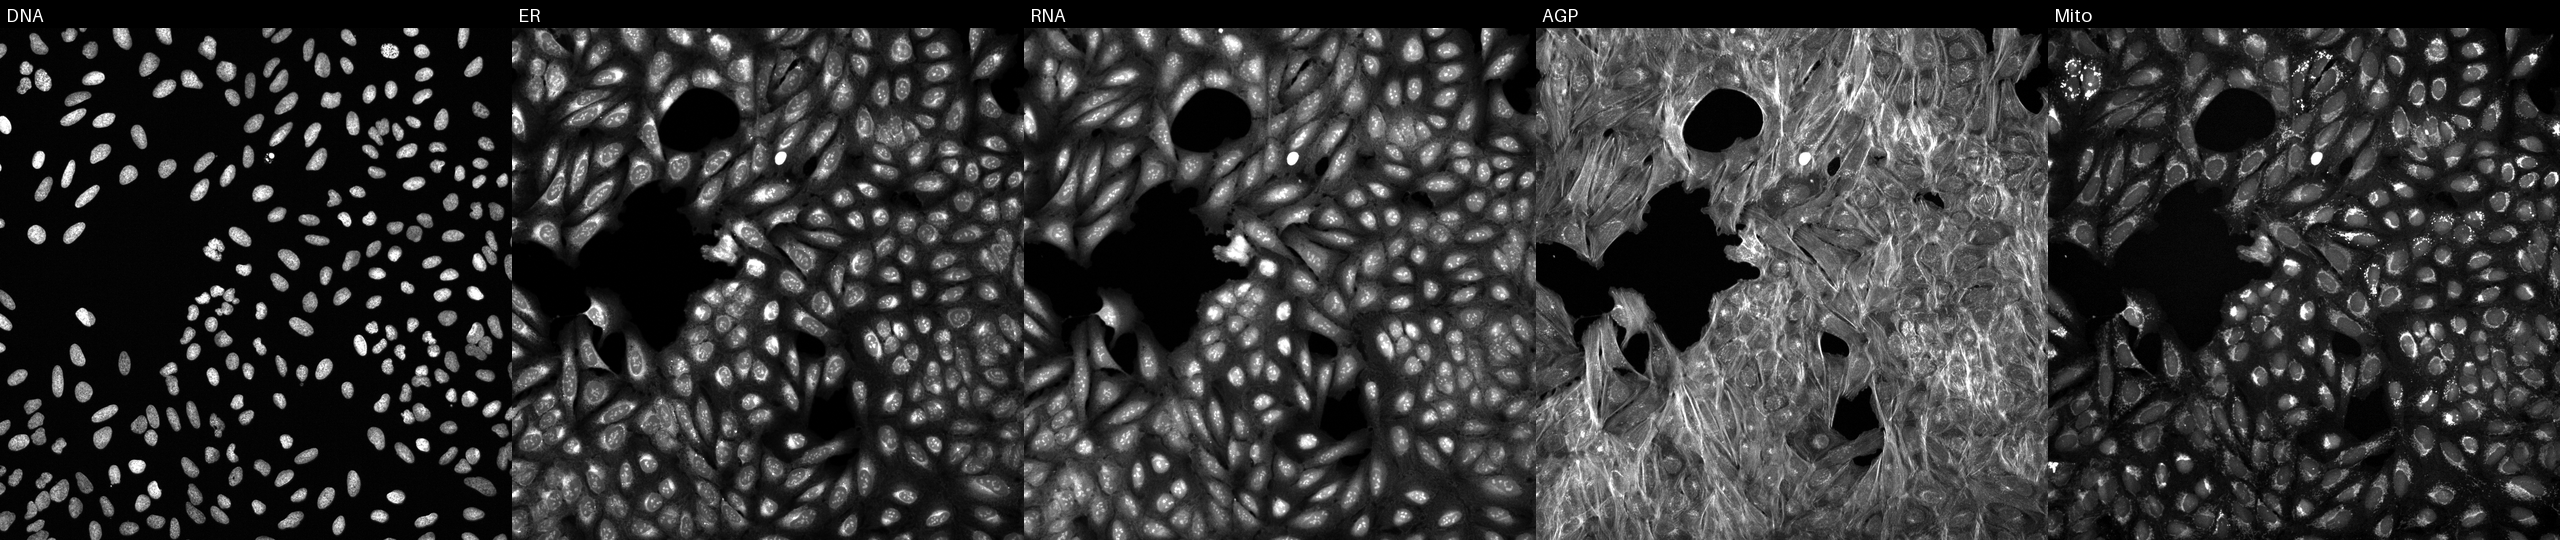
This image strip shows the five Cell Painting channels for a single field of U2OS cells treated with DMSO vehicle only (negative control). Channels (left→right): Hoechst 33342, concanavalin A, SYTO 14, phalloidin and WGA, MitoTracker.